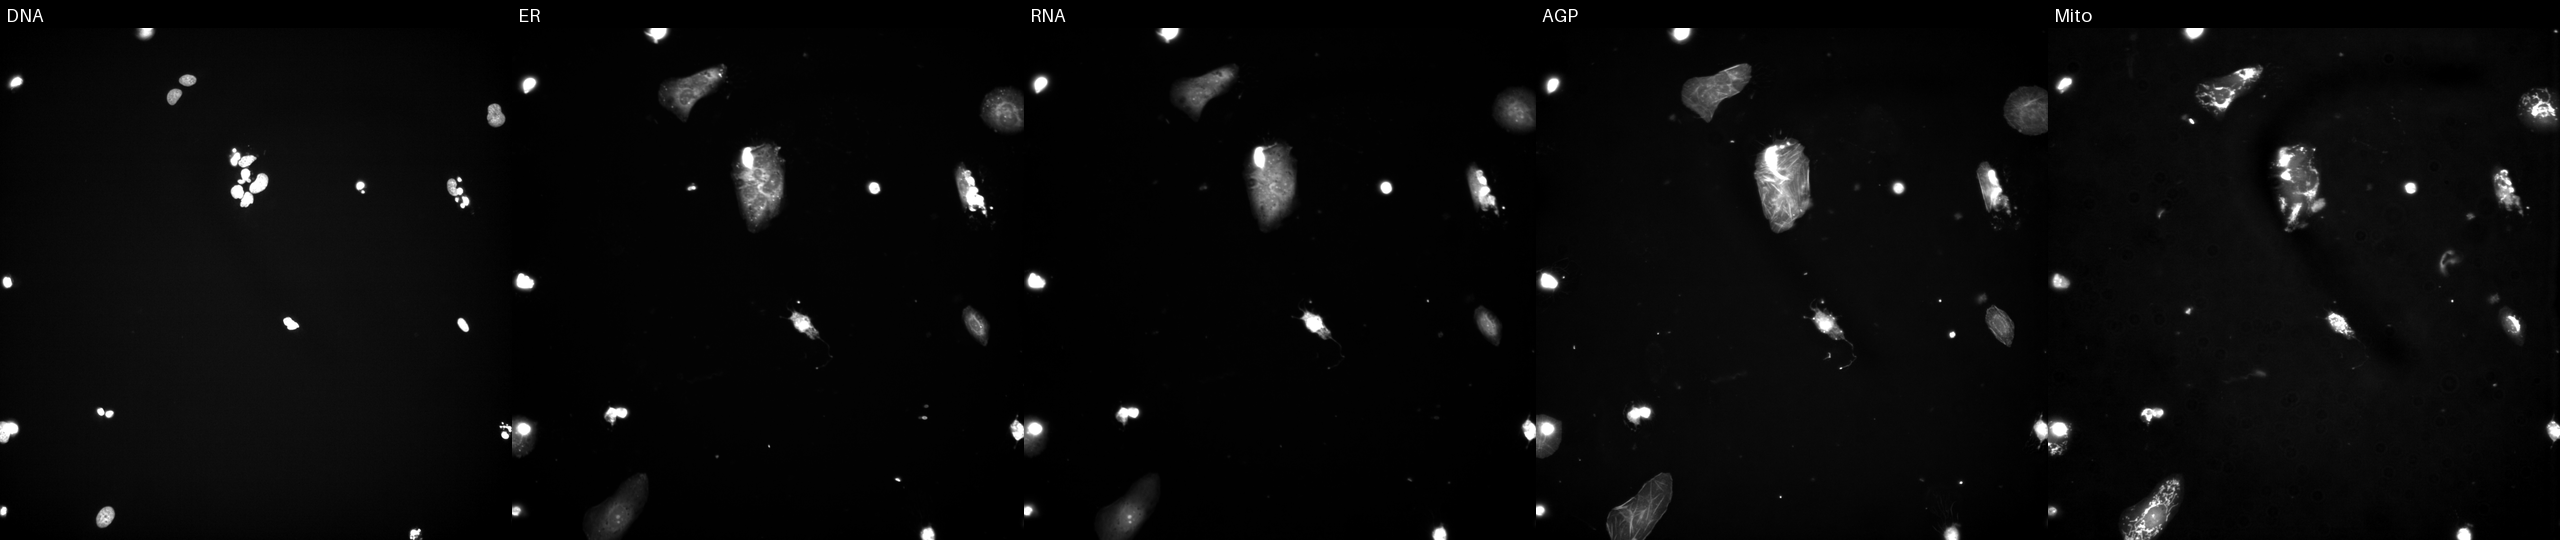
From left to right: DNA, ER, RNA, AGP, and Mito. U2OS osteosarcoma cells perturbed with a small-molecule compound (InChIKey RVAQIUULWULRNW-UHFFFAOYSA-N) (JUMP id JCP2022_080920). Cell Painting assay, JUMP-CP dataset. Source 3, plate JCPQC053, well D13.